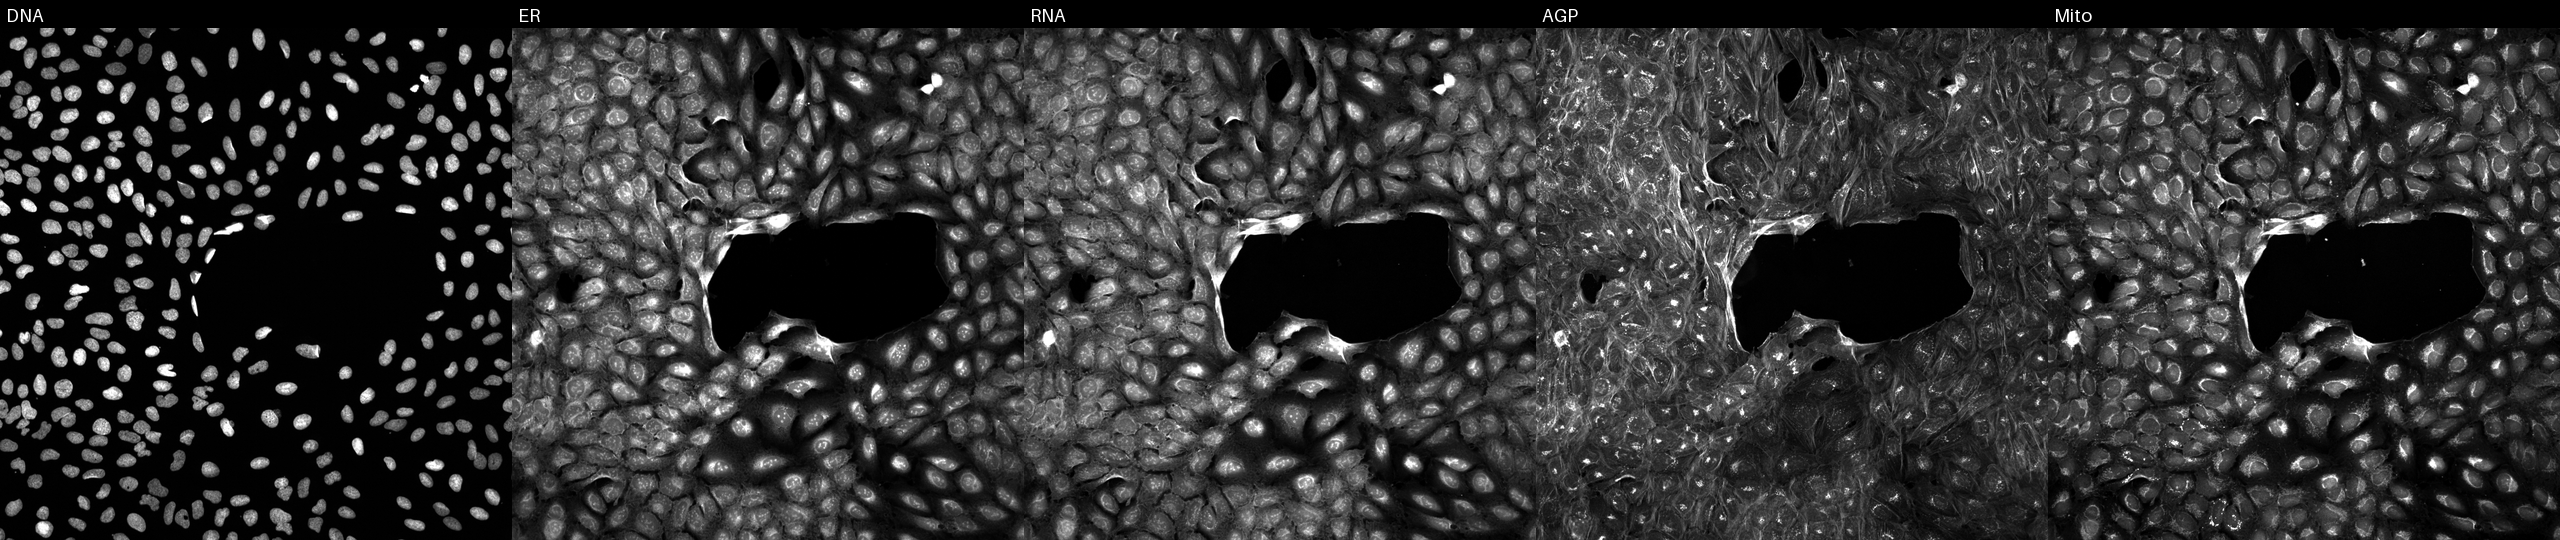
Five-channel Cell Painting image of U2OS cells perturbed with a small-molecule compound (InChIKey YBOYNHNHNHUSQJ-UHFFFAOYSA-N) (JUMP id JCP2022_107423). From left to right: Hoechst 33342, concanavalin A, SYTO 14, phalloidin and WGA, MitoTracker.